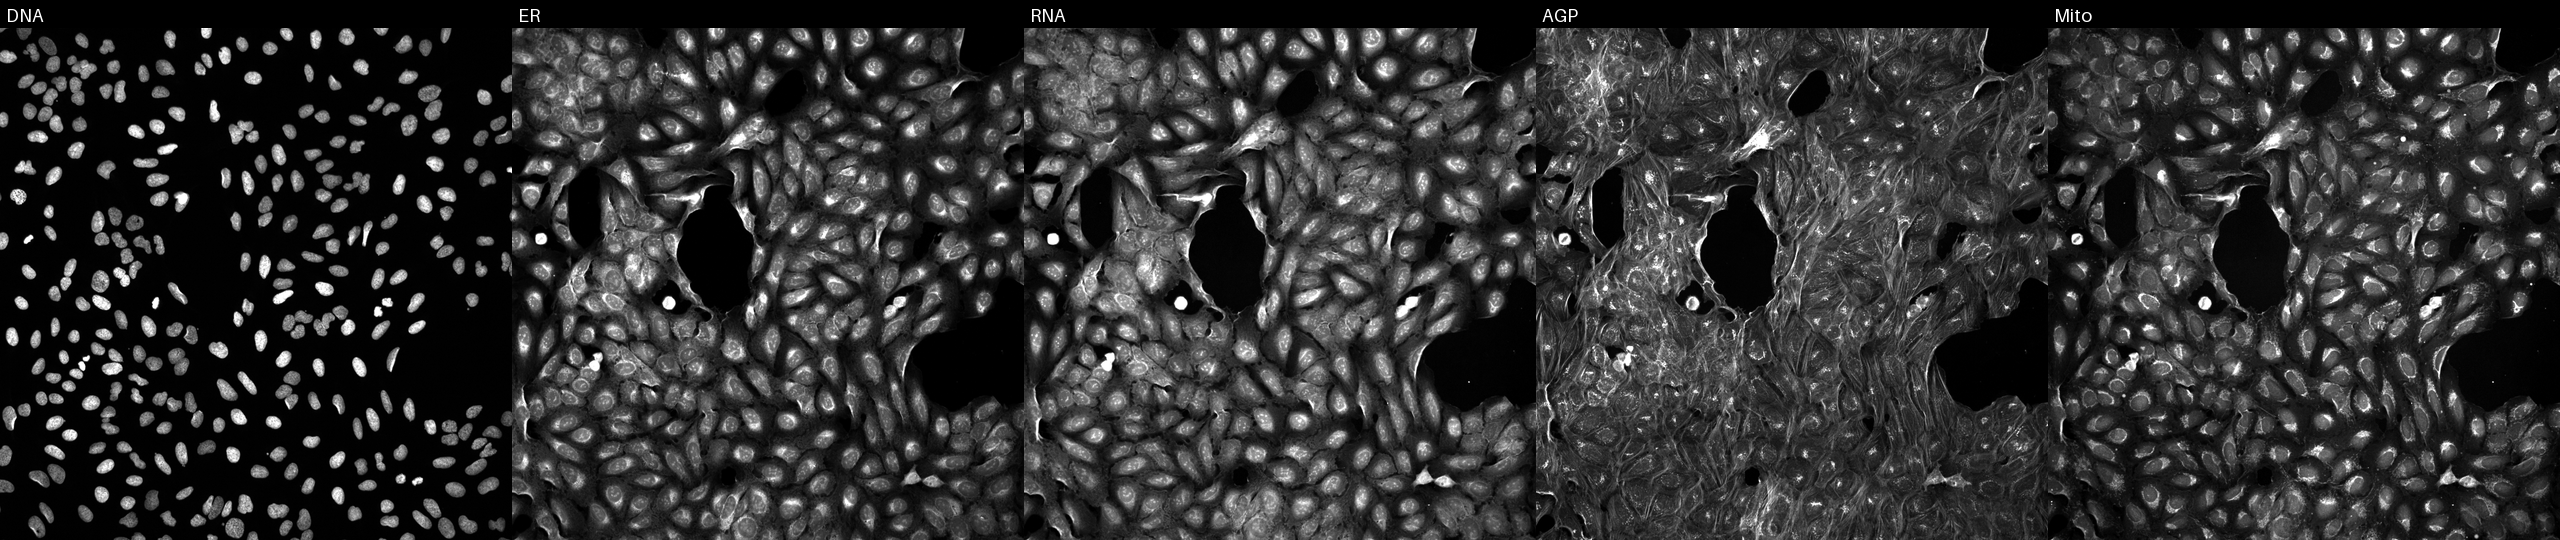
From left to right: Hoechst 33342, concanavalin A, SYTO 14, phalloidin and WGA, MitoTracker. U2OS osteosarcoma cells exposed to DMSO alone as a negative control (JUMP id JCP2022_033924). Cell Painting assay, JUMP-CP dataset.